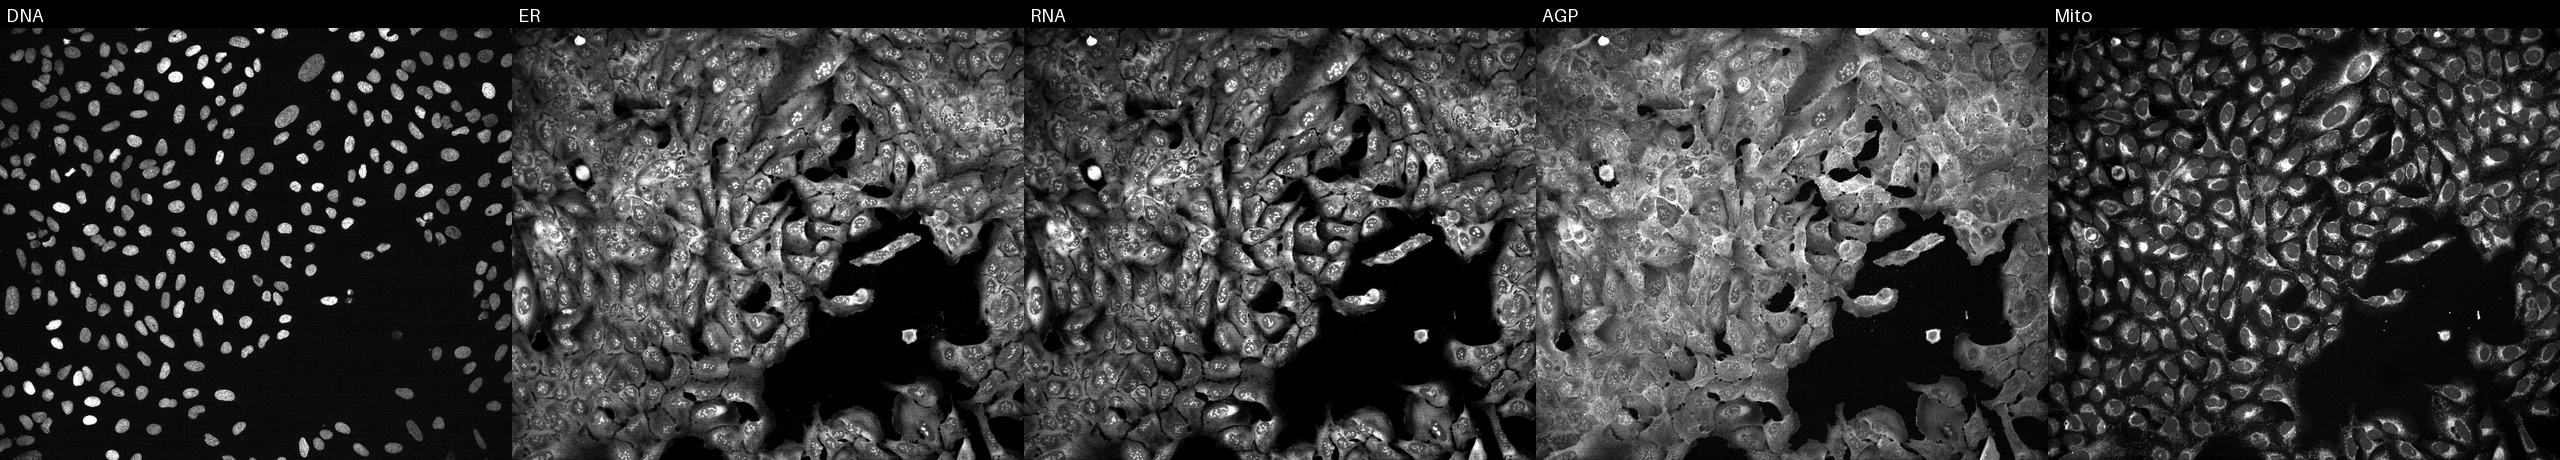
JUMP Cell Painting — CRISPR plate. U2OS cells CRISPR-edited to disrupt MYDGF. From left to right: DNA, ER, RNA, AGP, and Mito.